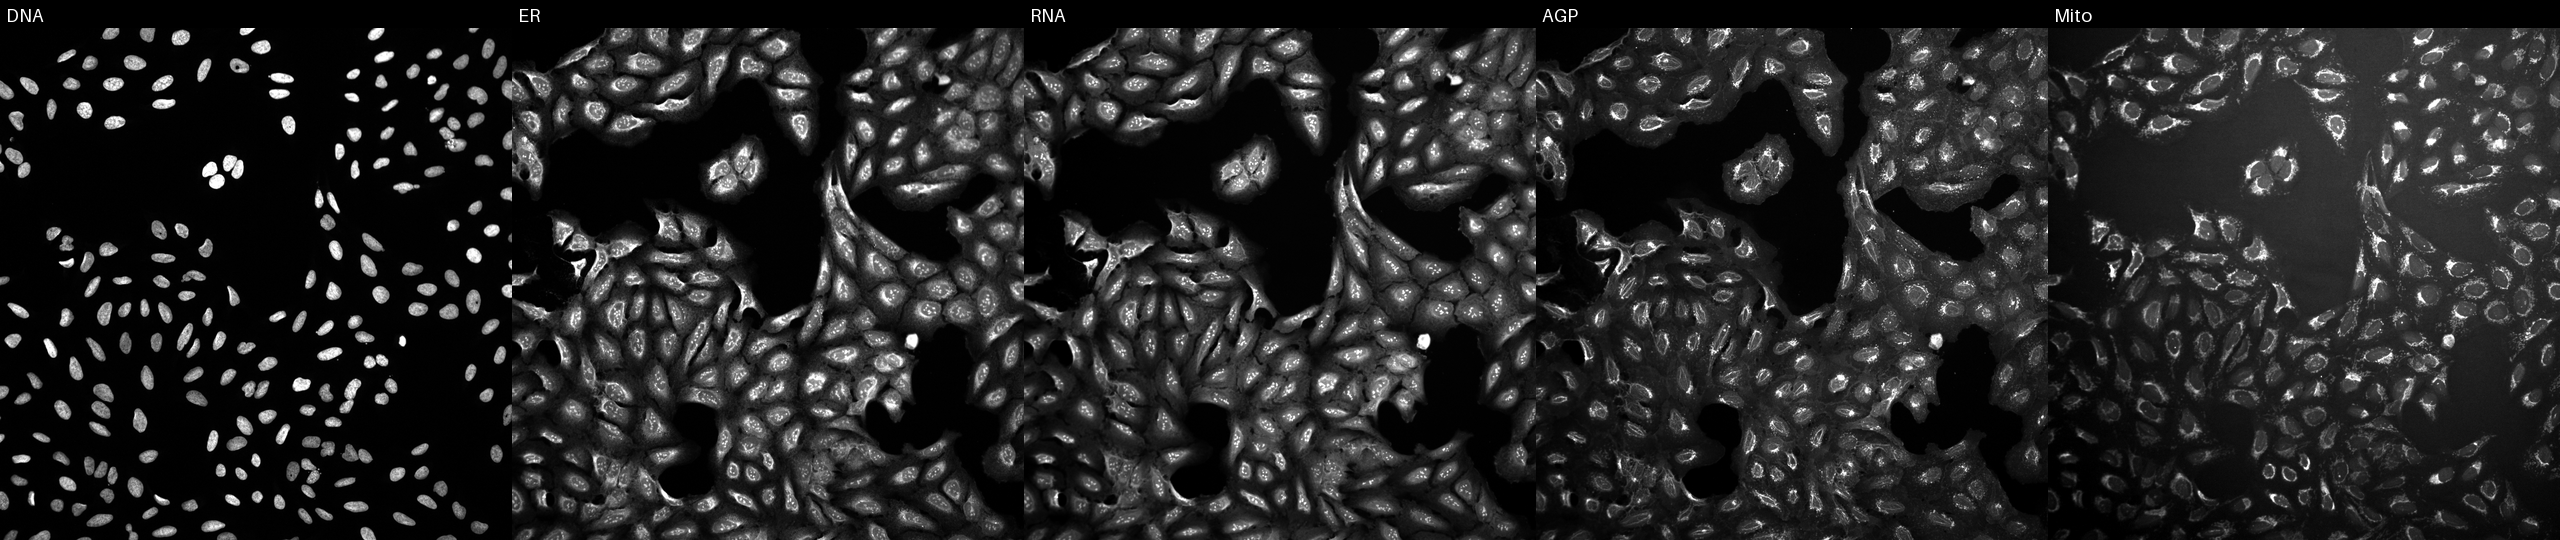
High-content fluorescence microscopy (Cell Painting). Cell line: U2OS. Perturbation: exposed to a small-molecule compound [SMILES: CCC(=C(c1ccc(O)cc1)c1ccc(OCCN(C)C)cc1)c1ccccc1]. Panels show, left to right, Hoechst 33342, concanavalin A, SYTO 14, phalloidin and WGA, MitoTracker.